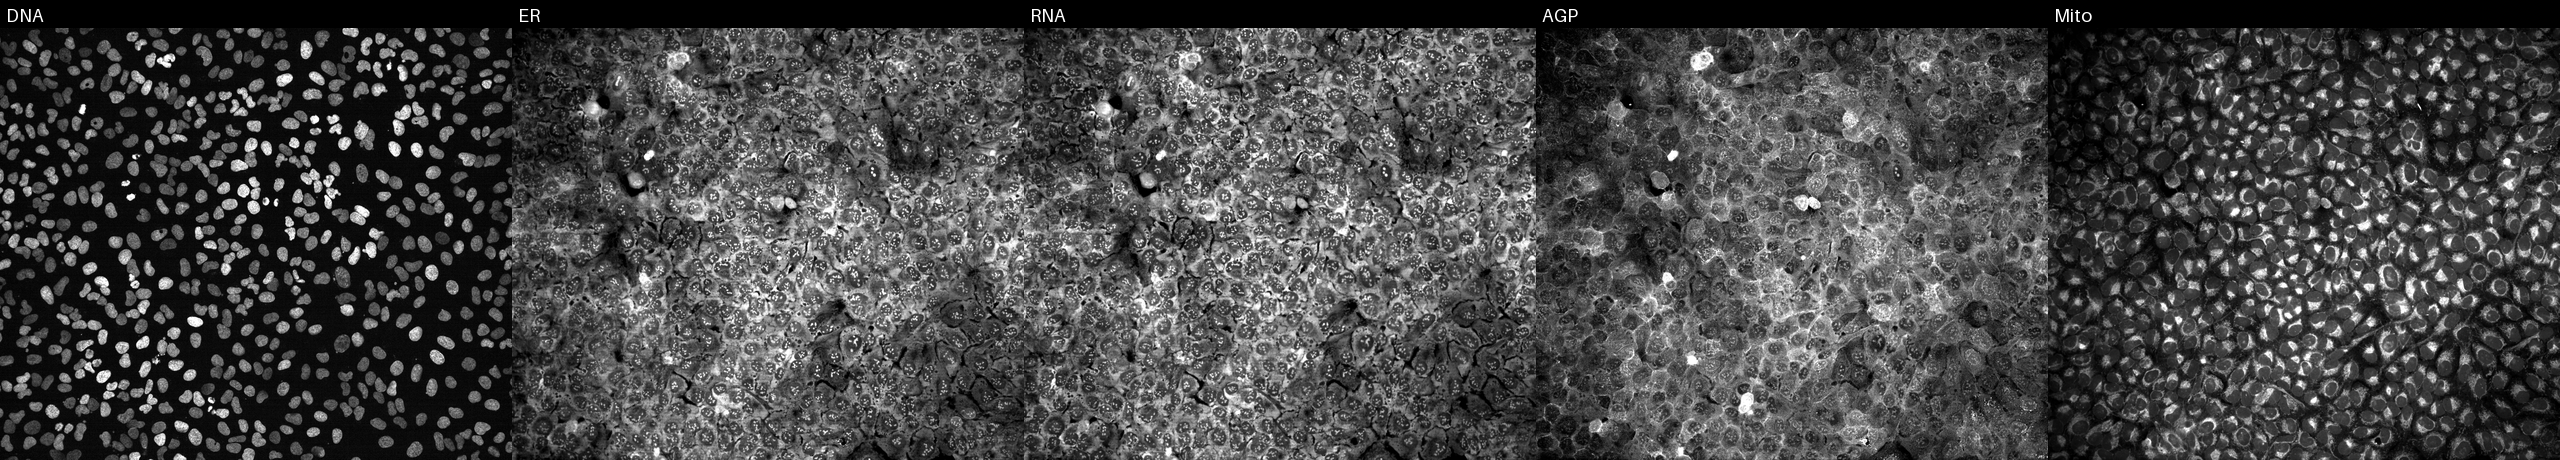
From left to right: DNA (nuclei); ER (endoplasmic reticulum); RNA (nucleoli and cytoplasmic RNA); AGP (actin cytoskeleton, Golgi, and plasma membrane); Mito (mitochondria). U2OS osteosarcoma cells CRISPR-edited to disrupt C8G (JUMP id JCP2022_800969). Cell Painting assay, JUMP-CP dataset. Source 13, plate CP-CC9-R4-04, well K15.